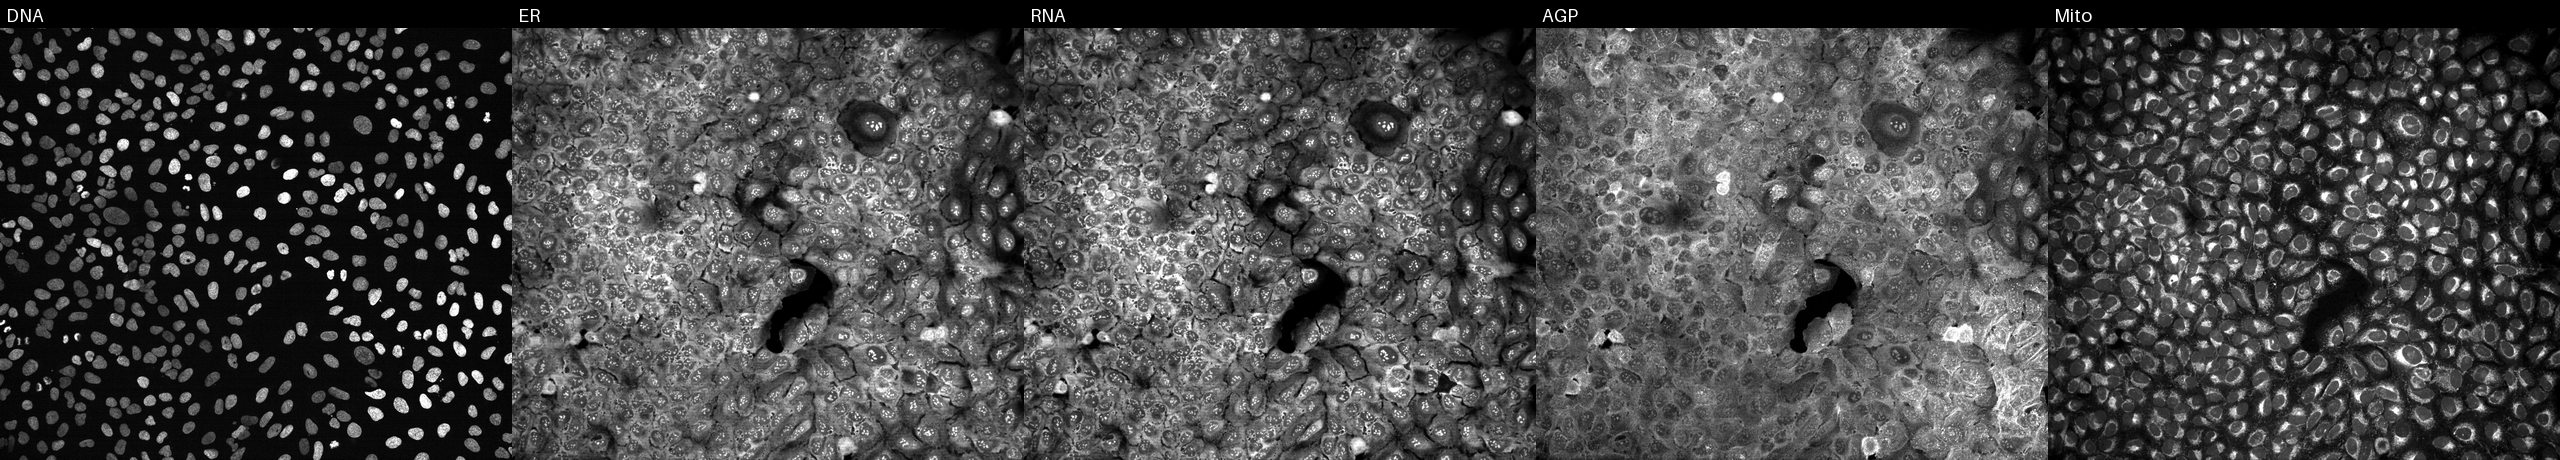
U2OS cells, Cell Painting assay, following CRISPR knockout of UGT3A2. The five panels, left to right, show DNA, ER, RNA, AGP, and Mito. Each panel is percentile-stretched 16-bit fluorescence.